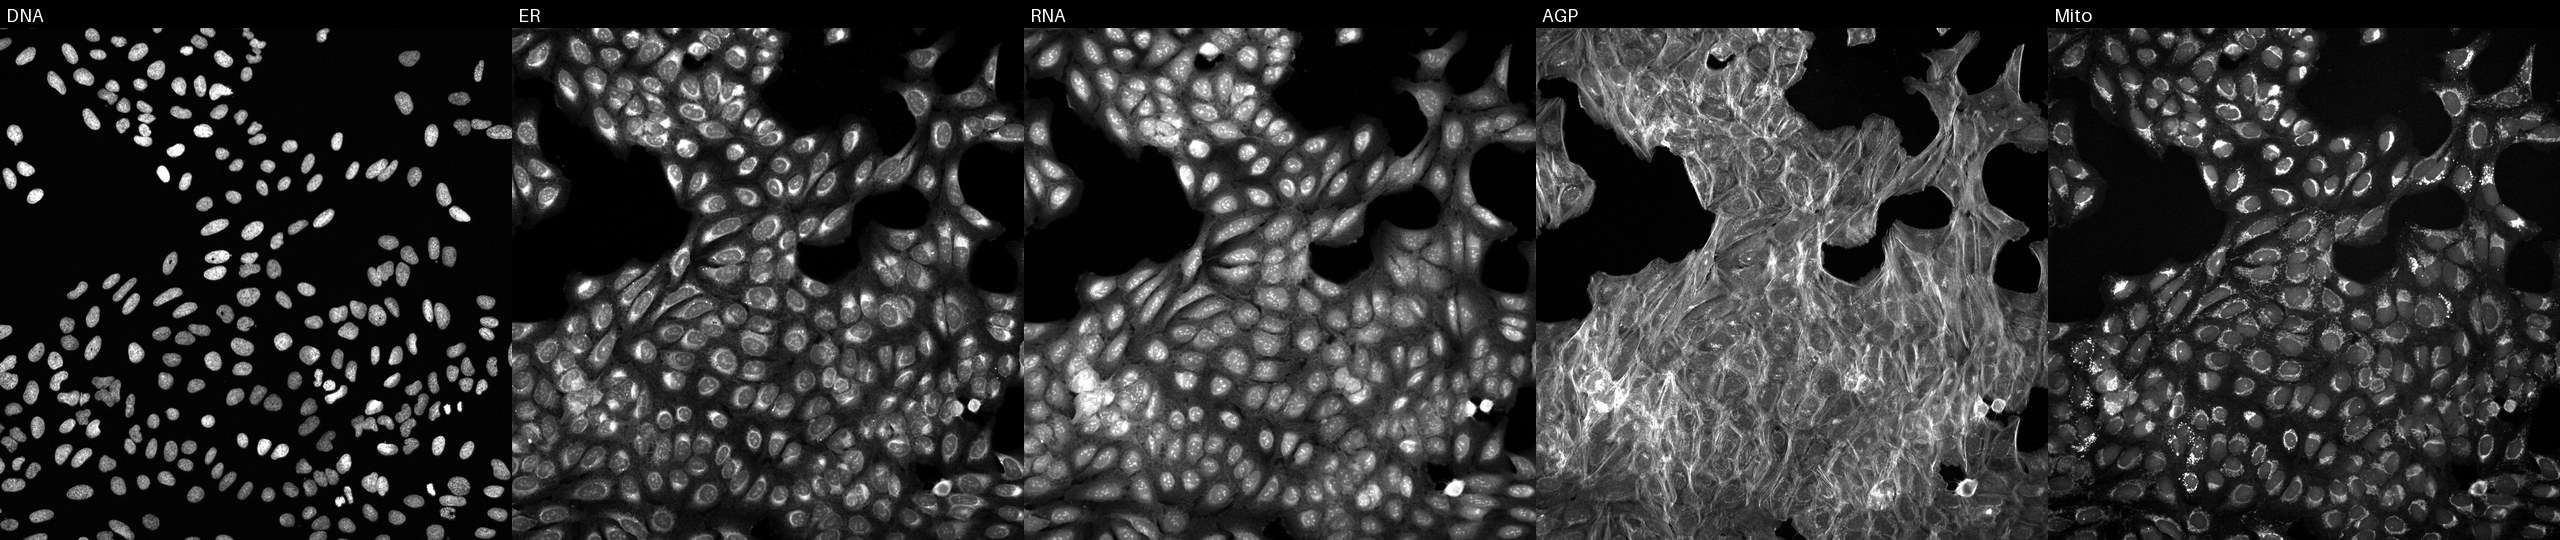
This image strip shows the five Cell Painting channels for a single field of U2OS cells exposed to a small-molecule compound (InChIKey WBOYWHOUVVMHAK-UHFFFAOYSA-N) (JUMP id JCP2022_097717). The five panels, left to right, show DNA (nuclei); ER (endoplasmic reticulum); RNA (nucleoli and cytoplasmic RNA); AGP (actin cytoskeleton, Golgi, and plasma membrane); Mito (mitochondria).